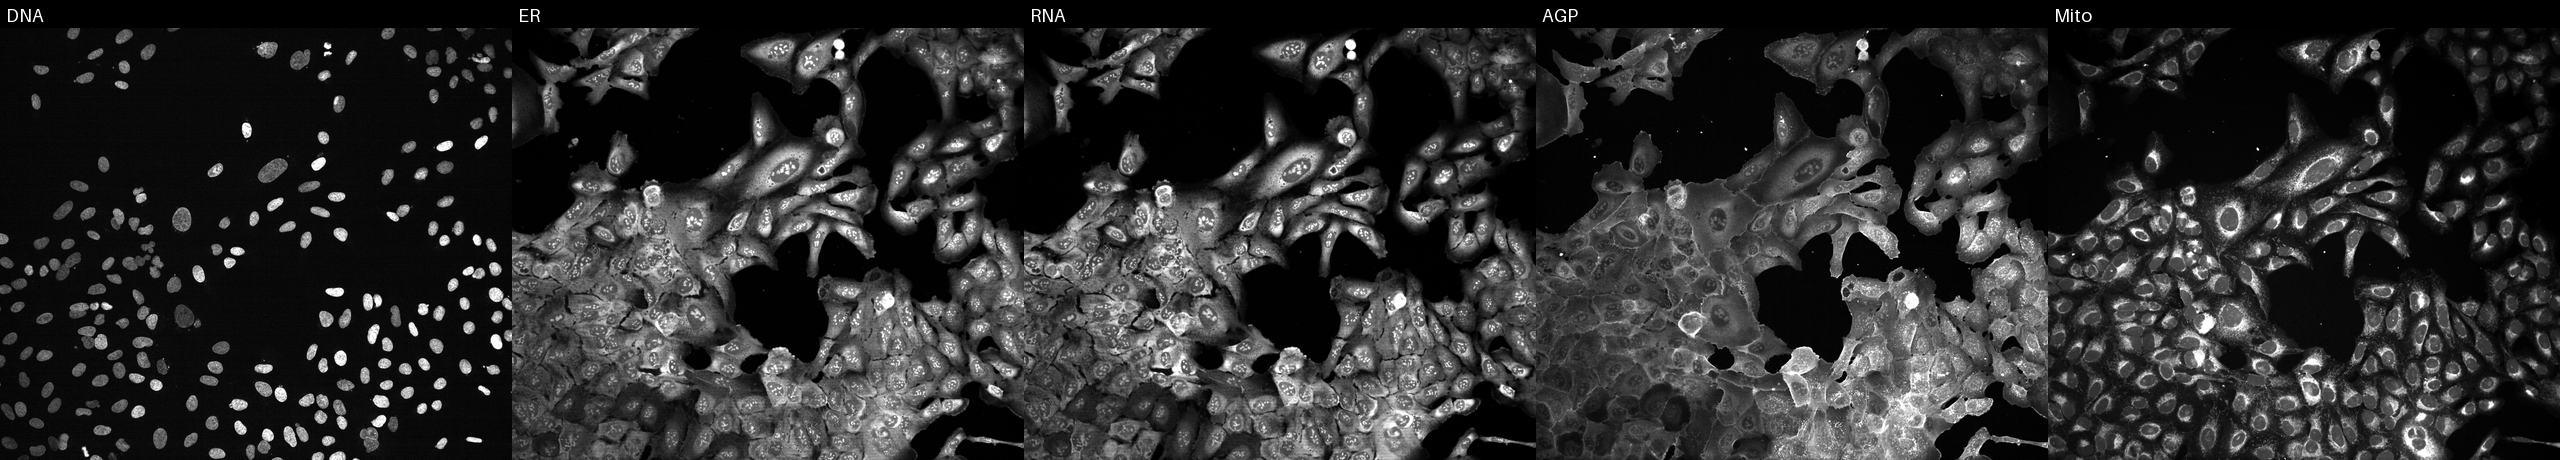
Five-channel Cell Painting image of U2OS cells CRISPR-edited to disrupt LNPEP (JUMP id JCP2022_803867). From left to right: DNA, ER, RNA, AGP, and Mito.